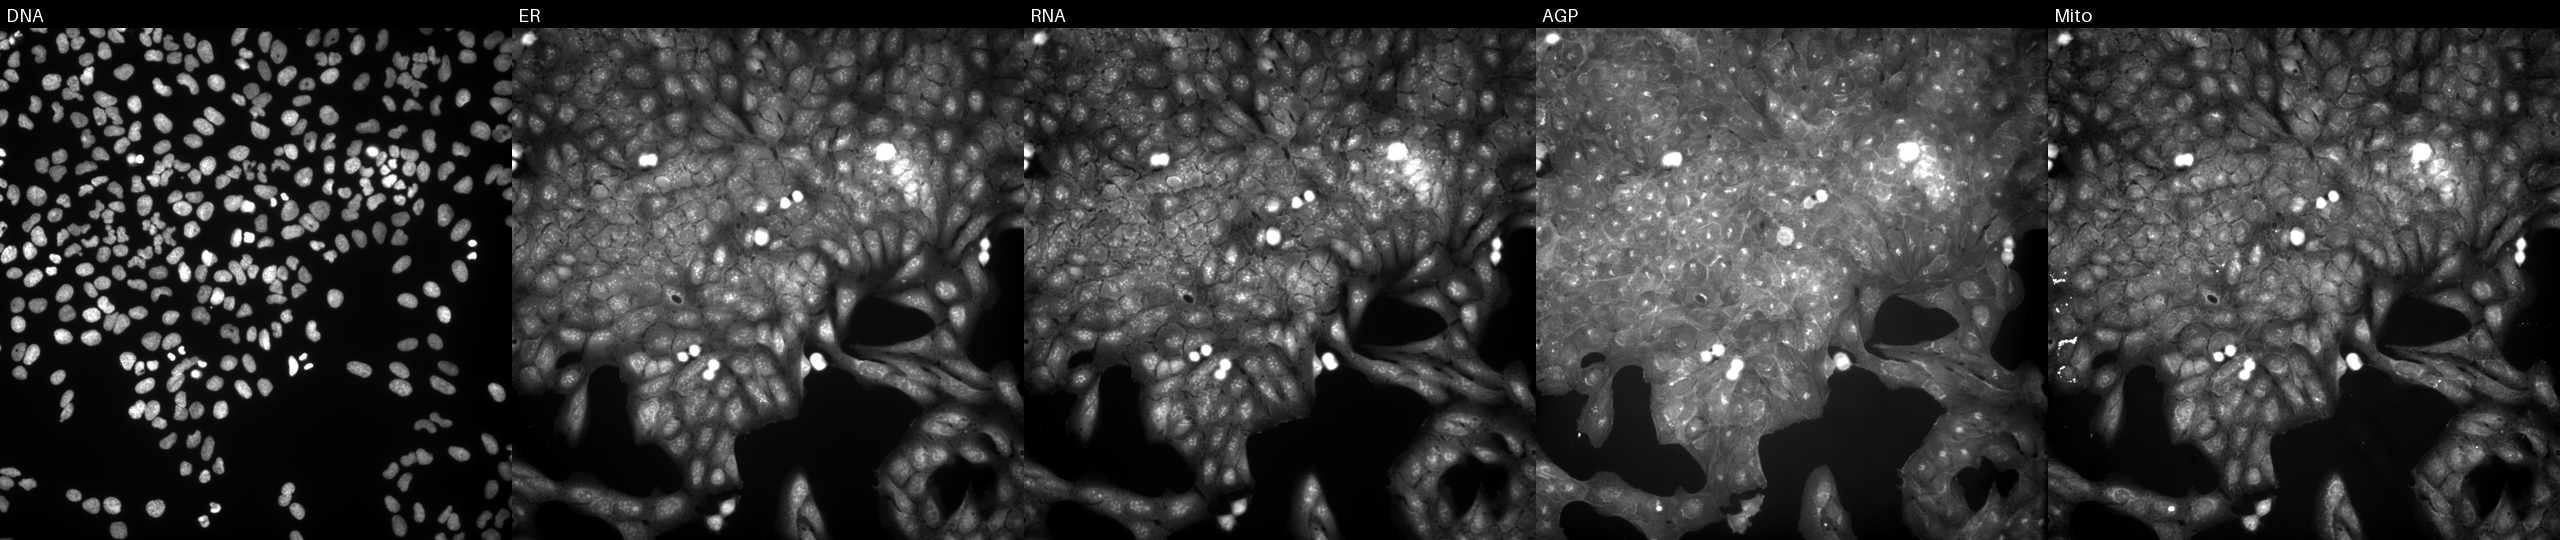
High-content fluorescence microscopy (Cell Painting). Cell line: U2OS. Perturbation: perturbed with a small-molecule compound (InChIKey MTFPDVUNIAGVPL-UHFFFAOYSA-N) (JUMP id JCP2022_056371). Channels (left→right): DNA (nuclei); ER (endoplasmic reticulum); RNA (nucleoli and cytoplasmic RNA); AGP (actin cytoskeleton, Golgi, and plasma membrane); Mito (mitochondria).